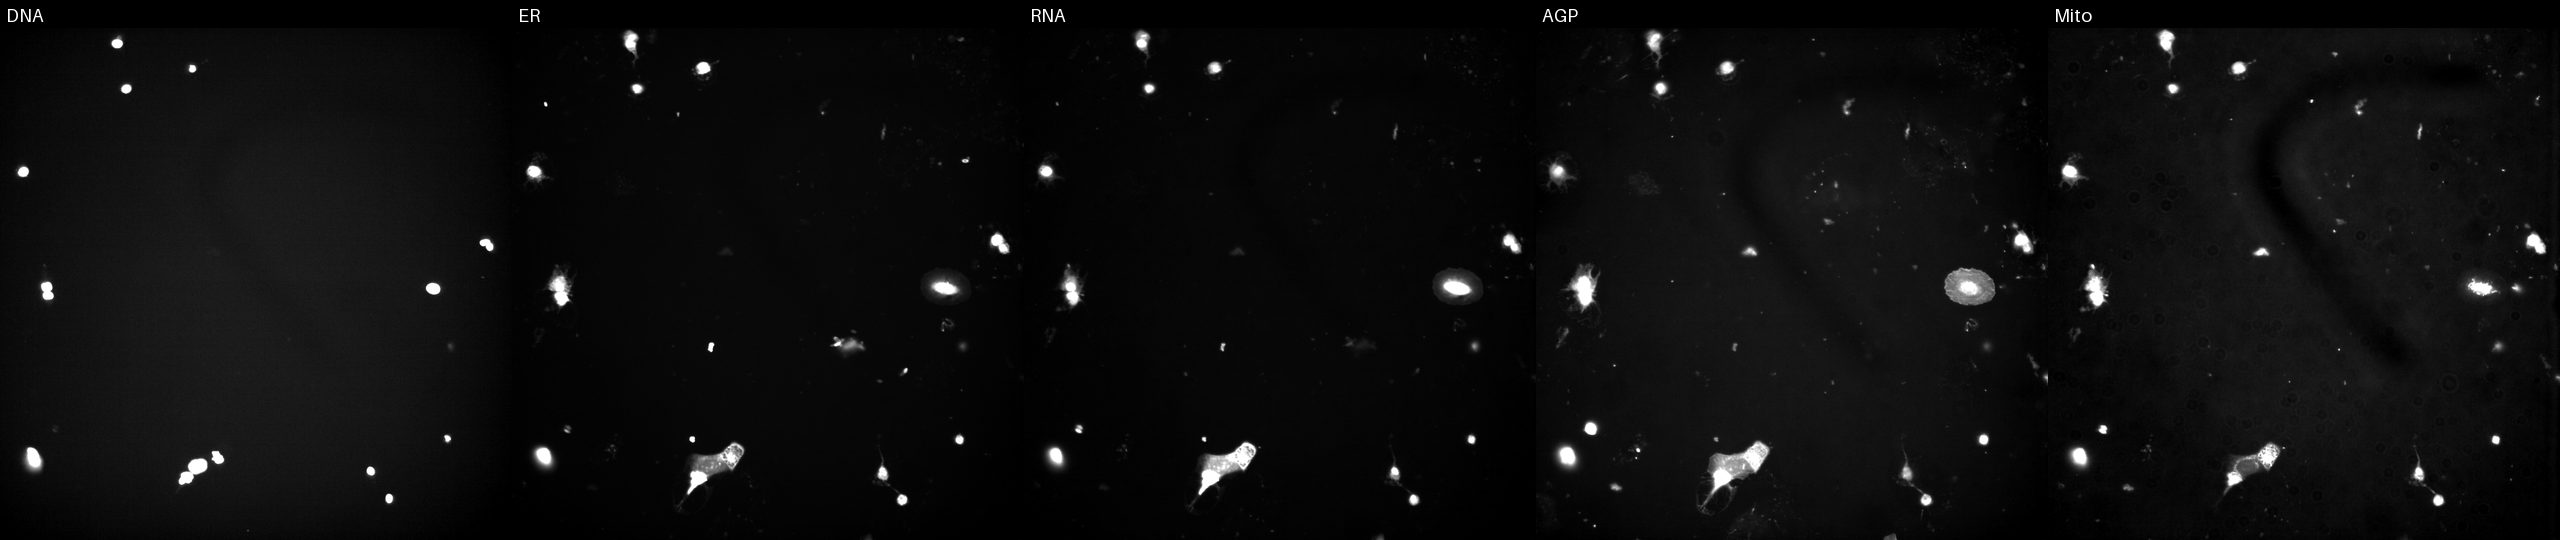
U2OS cells, Cell Painting assay, exposed to a small-molecule compound (InChIKey DUKQPWDVIZDABV-UHFFFAOYSA-N) (JUMP id JCP2022_018280). From left to right: Hoechst 33342, concanavalin A, SYTO 14, phalloidin and WGA, MitoTracker. Each panel is percentile-stretched 16-bit fluorescence.